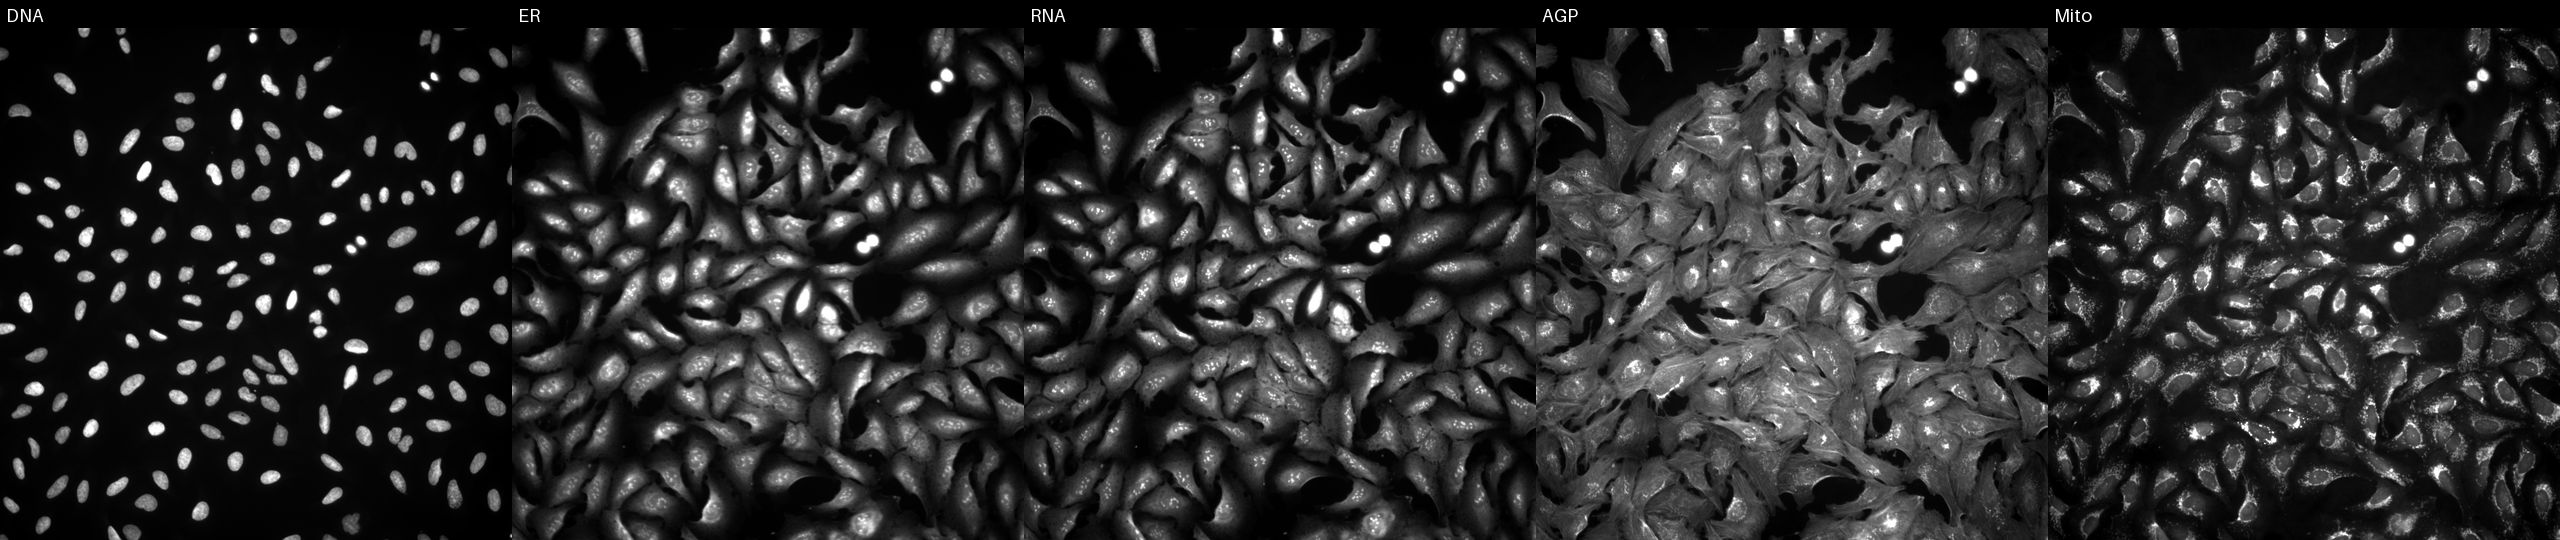
This image strip shows the five Cell Painting channels for a single field of U2OS cells overexpressing LYPD2 via ORF transduction (JUMP id JCP2022_908930). From left to right: DNA, ER, RNA, AGP, and Mito.